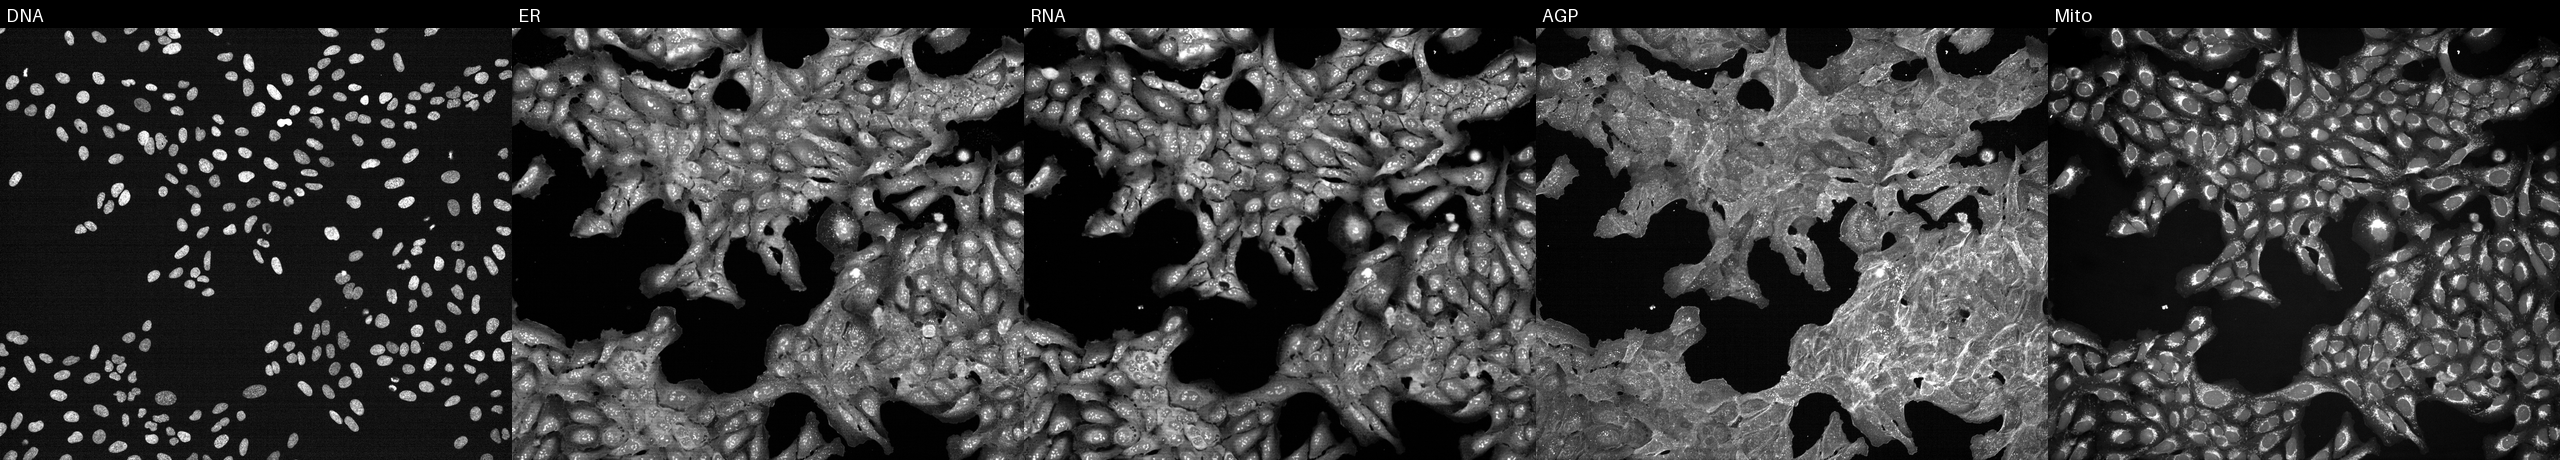
U2OS cells, Cell Painting assay, perturbed with a small-molecule compound [SMILES: FCc1ccc(OCCOc2ccc(Cl)cc2Cl)c(Cl)n1] (JUMP id JCP2022_020718). The five panels, left to right, show DNA (nuclei); ER (endoplasmic reticulum); RNA (nucleoli and cytoplasmic RNA); AGP (actin cytoskeleton, Golgi, and plasma membrane); Mito (mitochondria). Each panel is percentile-stretched 16-bit fluorescence. Source 7, plate CP3-SC1-25, well E14.